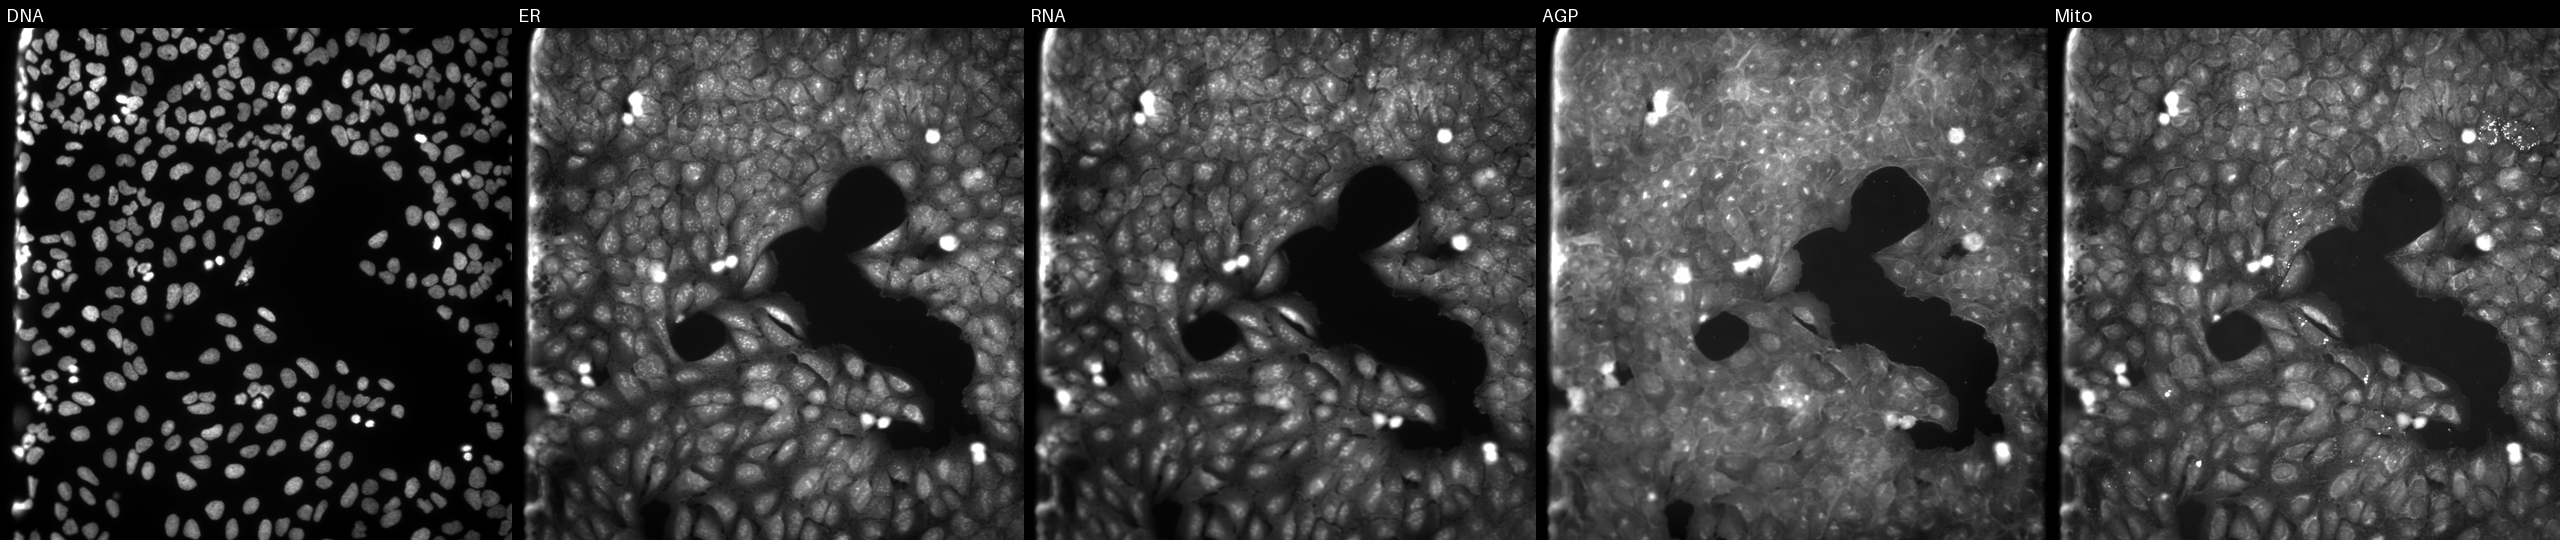
High-content fluorescence microscopy (Cell Painting). Cell line: U2OS. Perturbation: treated with a small-molecule compound. The five panels, left to right, show DNA (nuclei); ER (endoplasmic reticulum); RNA (nucleoli and cytoplasmic RNA); AGP (actin cytoskeleton, Golgi, and plasma membrane); Mito (mitochondria). Source 9, plate GR00003382, well N09.